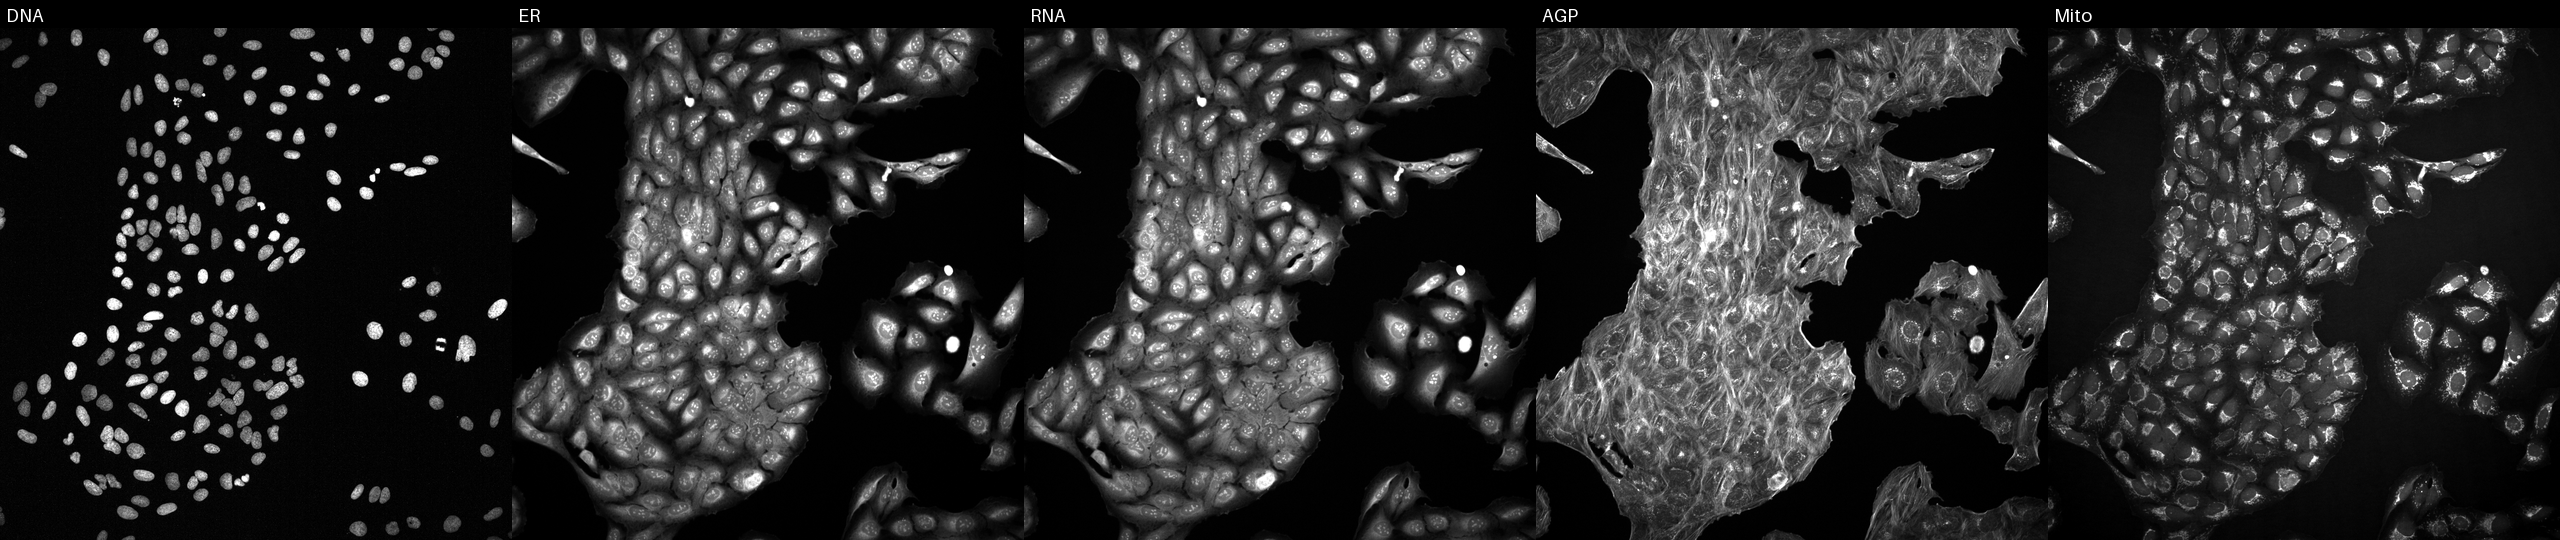
JUMP Cell Painting — COMPOUND plate. U2OS cells exposed to a small-molecule compound. Panels show, left to right, Hoechst 33342, concanavalin A, SYTO 14, phalloidin and WGA, MitoTracker.